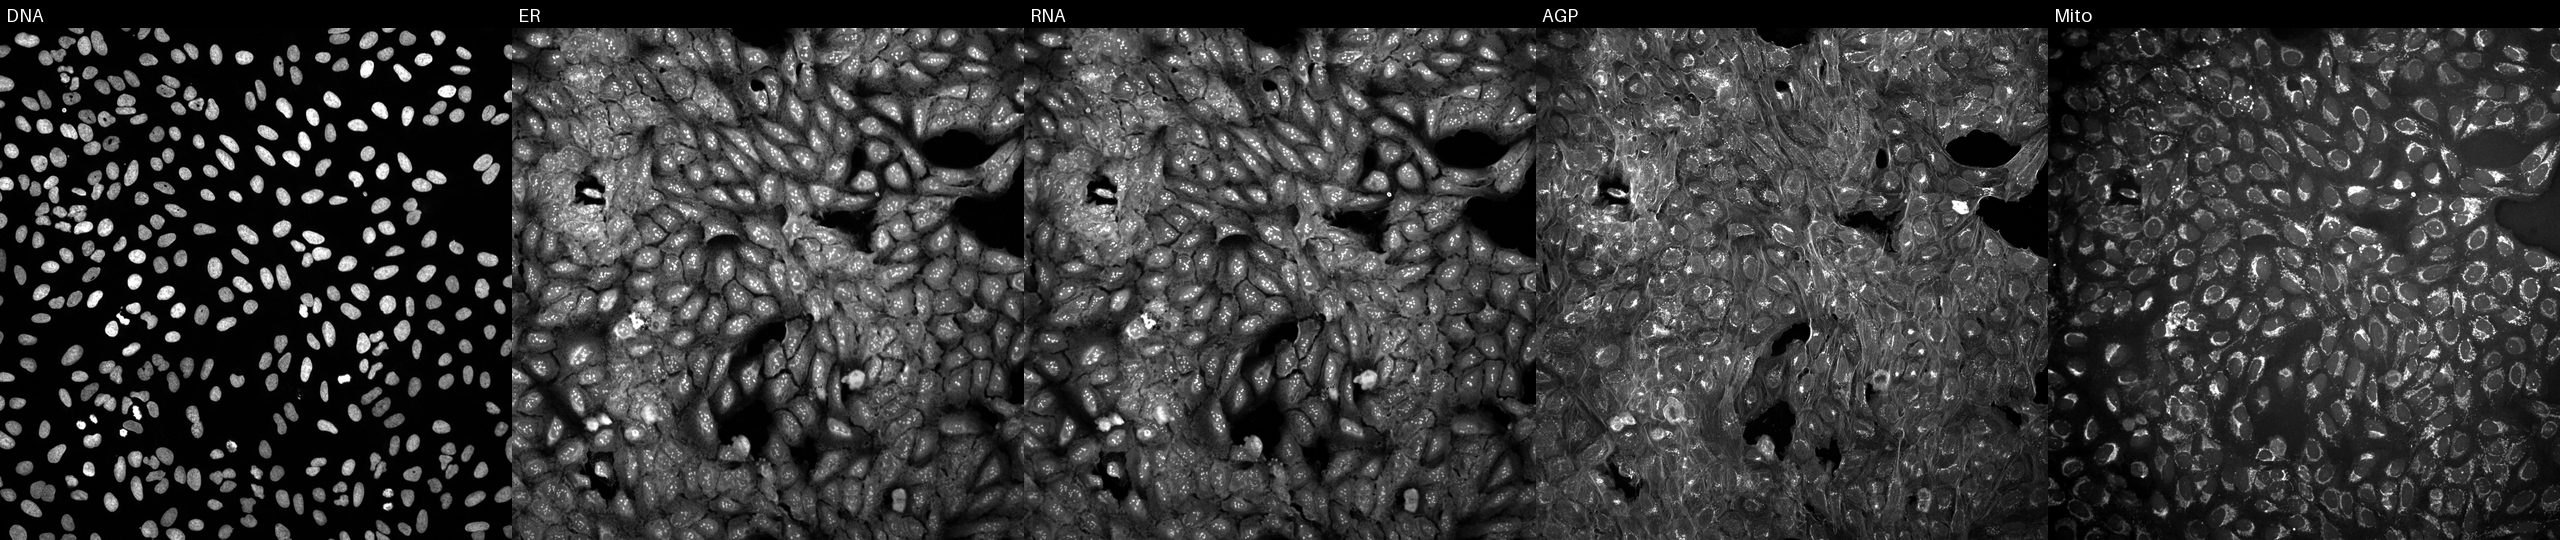
Five-channel Cell Painting image of U2OS cells treated with a small-molecule compound. The five panels, left to right, show DNA (nuclei); ER (endoplasmic reticulum); RNA (nucleoli and cytoplasmic RNA); AGP (actin cytoskeleton, Golgi, and plasma membrane); Mito (mitochondria). Source 10, plate Dest210531-152149, well M10.